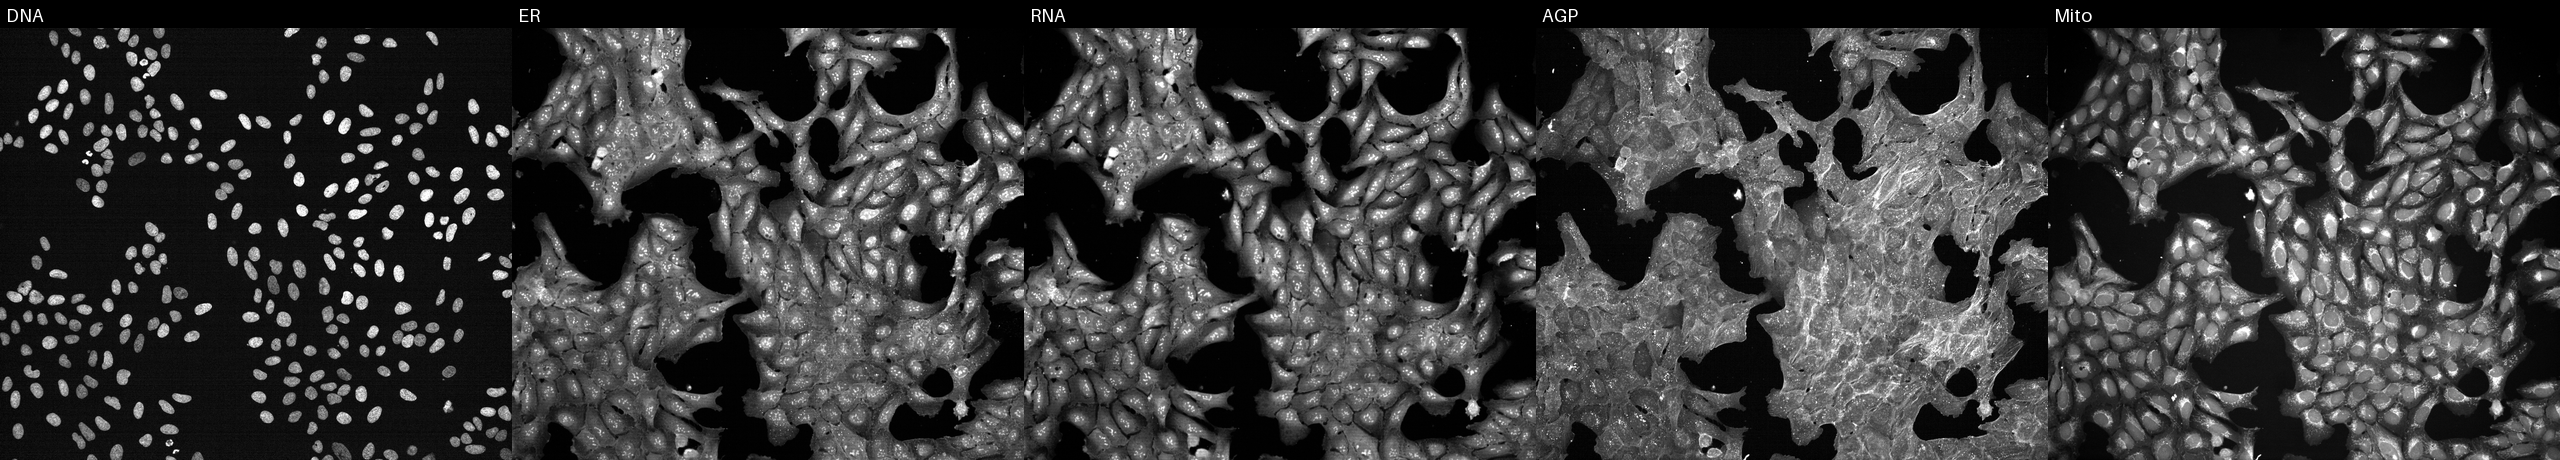
U2OS cells, Cell Painting assay, exposed to DMSO alone as a negative control (JUMP id JCP2022_033924). From left to right: DNA, ER, RNA, AGP, and Mito. Each panel is percentile-stretched 16-bit fluorescence.